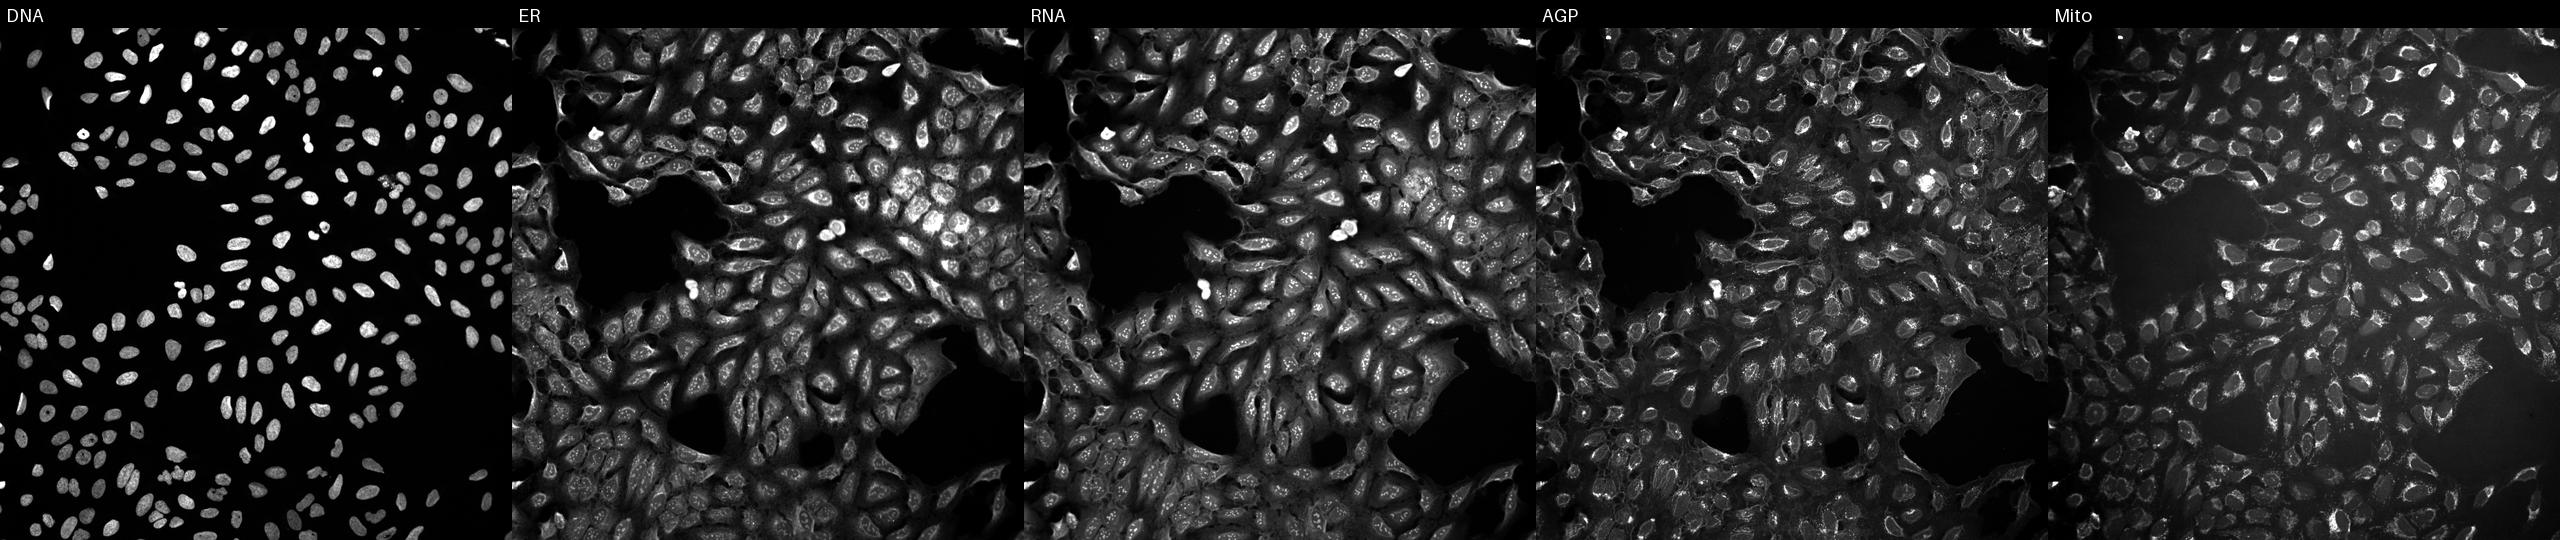
JUMP Cell Painting — TARGET2 plate. U2OS cells treated with a small-molecule compound (InChIKey ZNNLBTZKUZBEKO-UHFFFAOYSA-N). Channels (left→right): DNA, ER, RNA, AGP, and Mito. Source 10, plate Dest210803-153958, well O15.